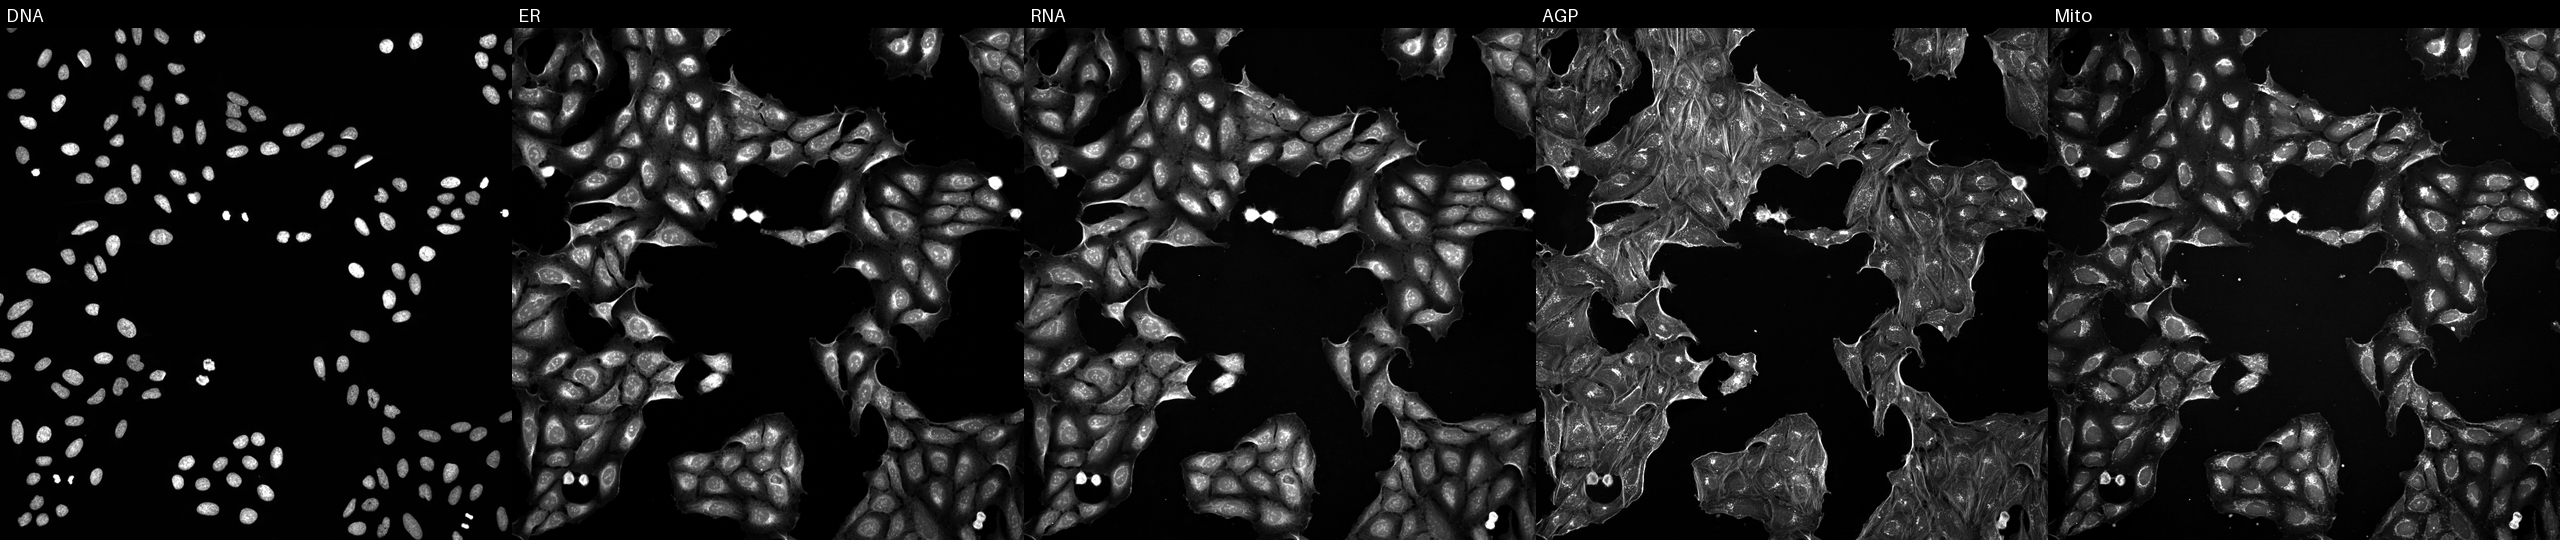
Channels (left→right): Hoechst 33342, concanavalin A, SYTO 14, phalloidin and WGA, MitoTracker. U2OS osteosarcoma cells treated with a small-molecule compound. Cell Painting assay, JUMP-CP dataset.